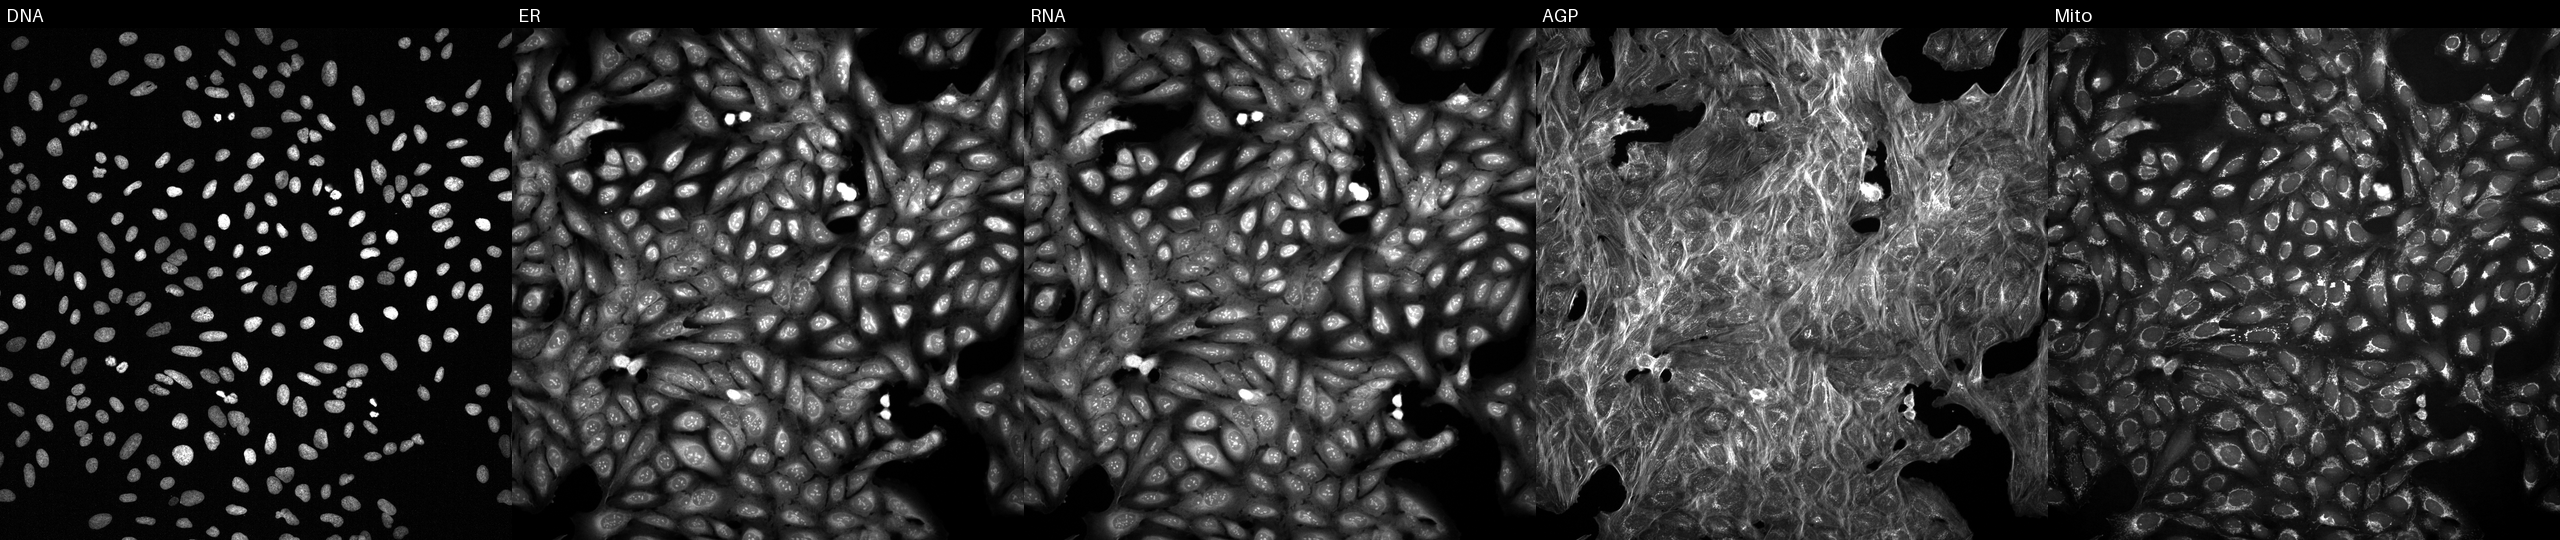
Five-channel Cell Painting image of U2OS cells treated with DMSO vehicle only (negative control). Channels (left→right): Hoechst 33342, concanavalin A, SYTO 14, phalloidin and WGA, MitoTracker. Source 2, plate 1053601756, well G02.